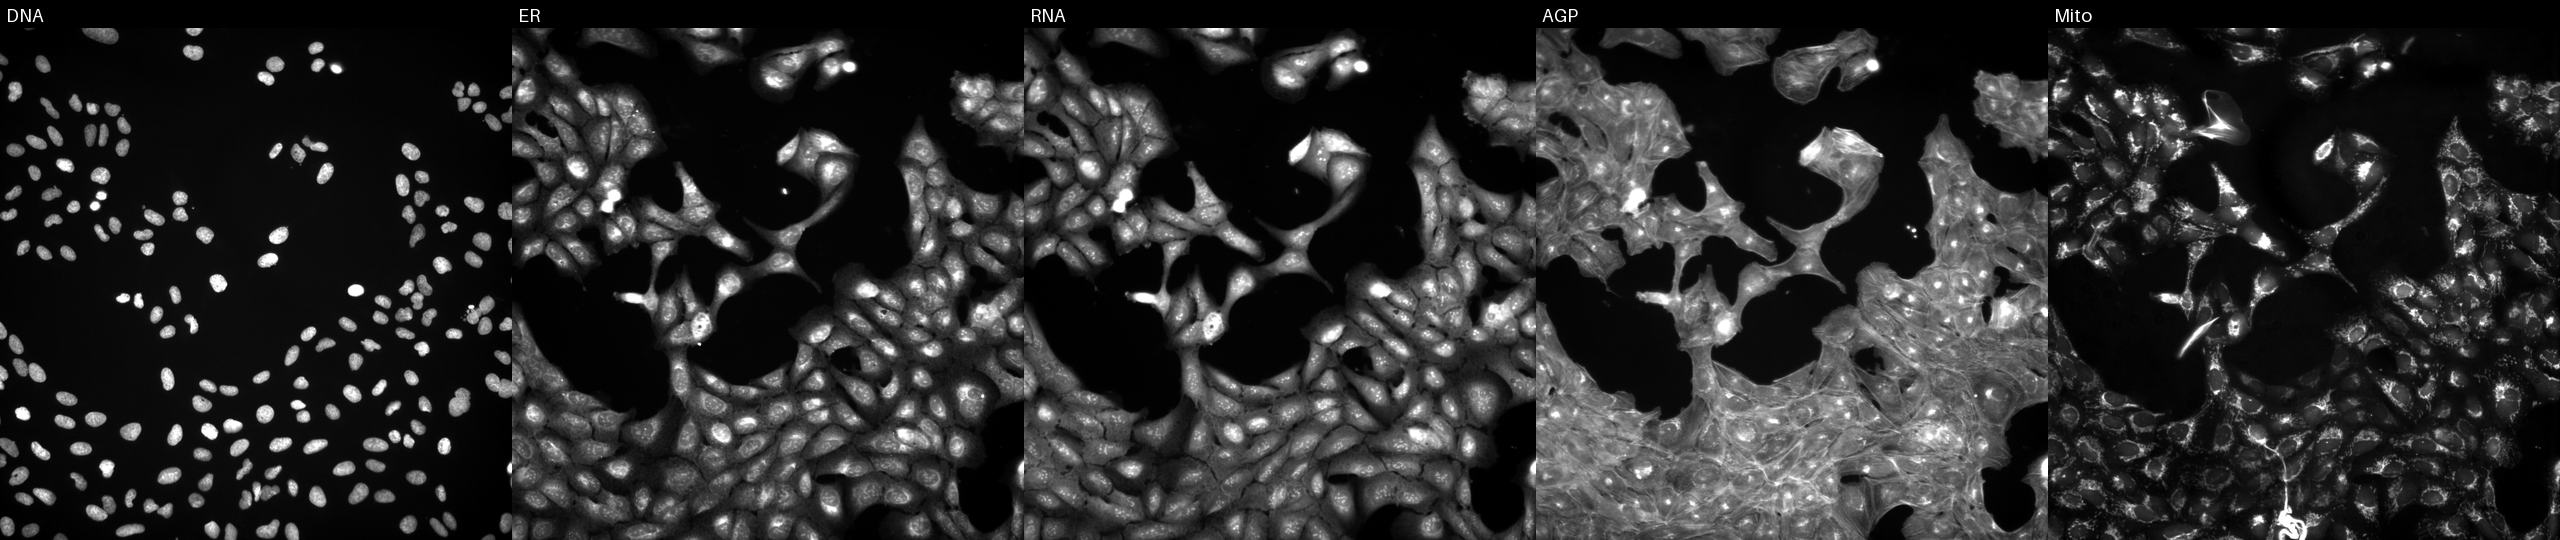
JUMP Cell Painting — TARGET2 plate. U2OS cells treated with a small-molecule compound (InChIKey CXUCKELNYMZTRT-UHFFFAOYSA-N) (JUMP id JCP2022_014114). From left to right: Hoechst 33342, concanavalin A, SYTO 14, phalloidin and WGA, MitoTracker. Source 3, plate JCPQC053, well B14.